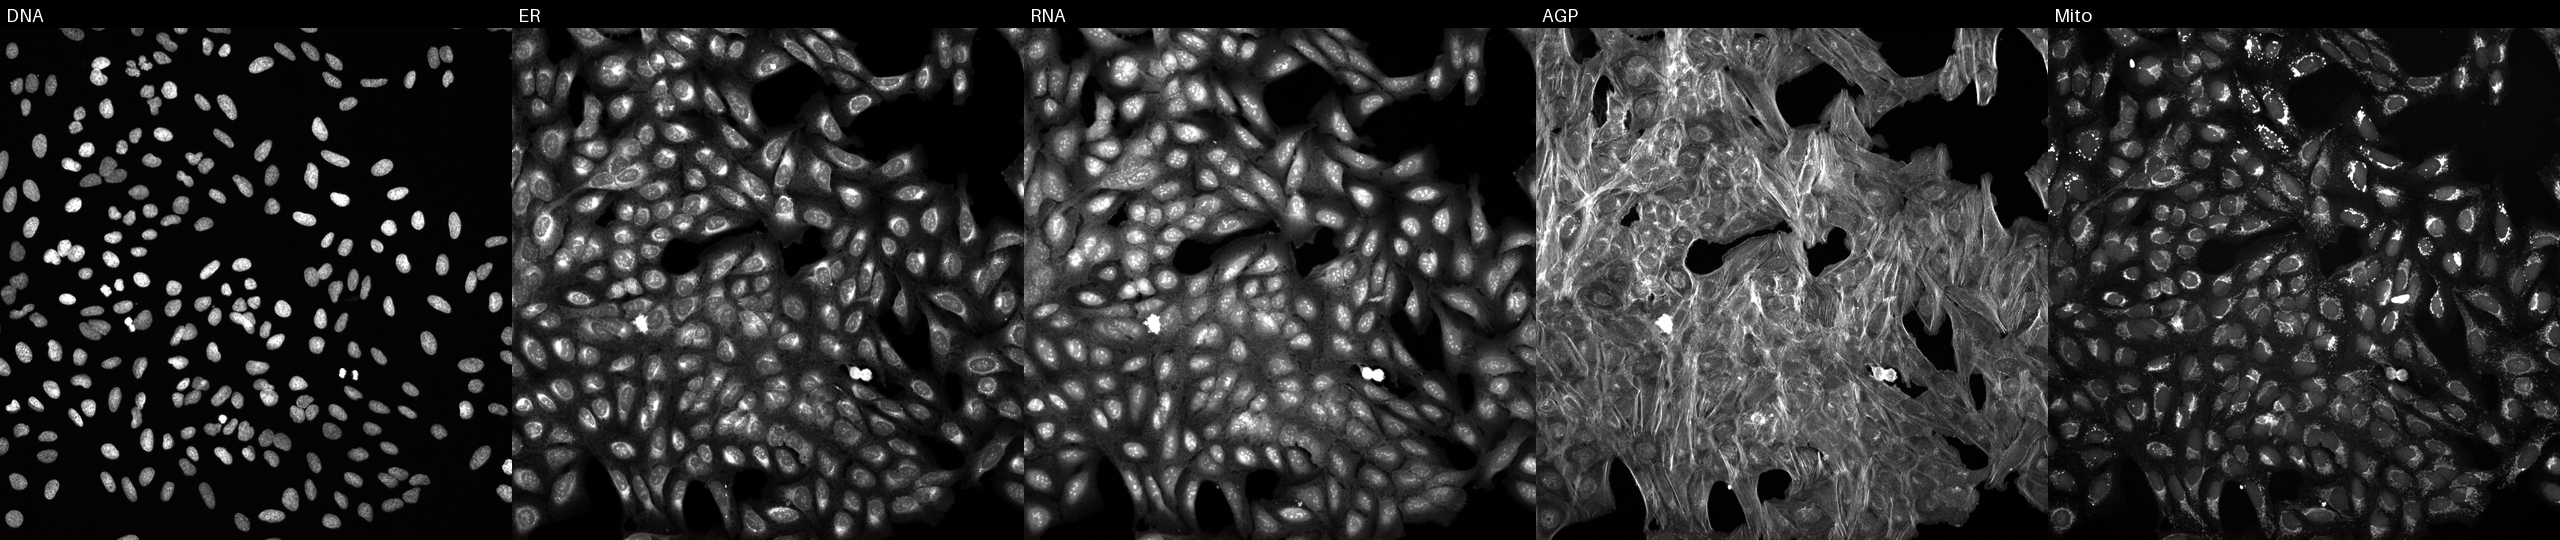
This image strip shows the five Cell Painting channels for a single field of U2OS cells exposed to a small-molecule compound (InChIKey XXNPSTVLBWSCCH-UHFFFAOYSA-N). Panels show, left to right, DNA (nuclei); ER (endoplasmic reticulum); RNA (nucleoli and cytoplasmic RNA); AGP (actin cytoskeleton, Golgi, and plasma membrane); Mito (mitochondria). Source 6, plate 110000293082, well A16.